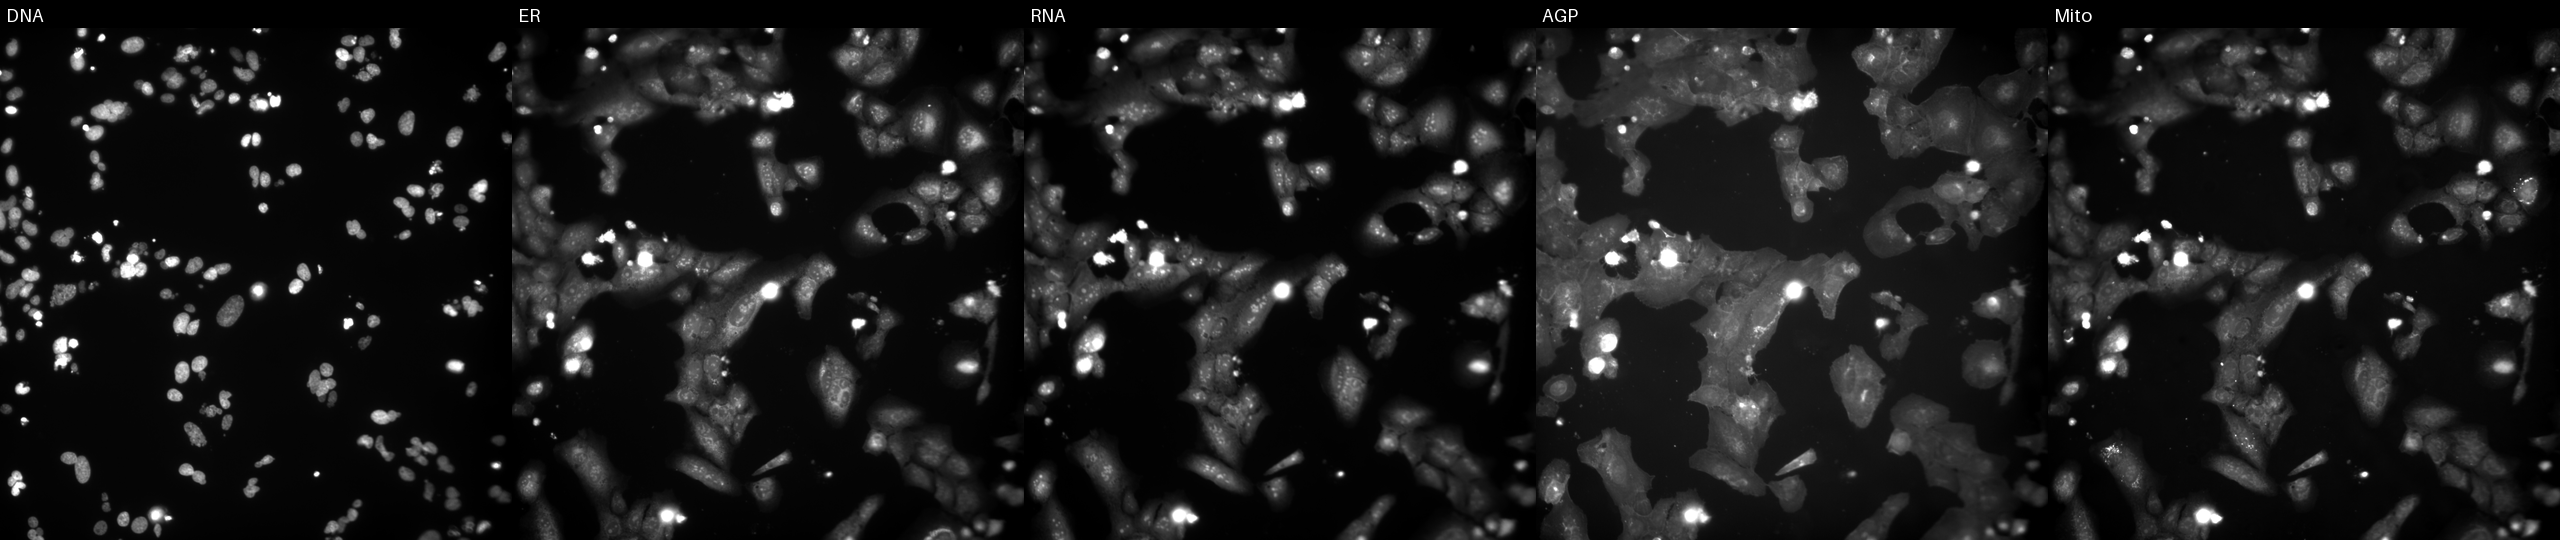
High-content fluorescence microscopy (Cell Painting). Cell line: U2OS. Perturbation: treated with a small-molecule compound (InChIKey MHPIVQZZFBEHAM-UHFFFAOYSA-N) (JUMP id JCP2022_054221). Channels (left→right): Hoechst 33342, concanavalin A, SYTO 14, phalloidin and WGA, MitoTracker.